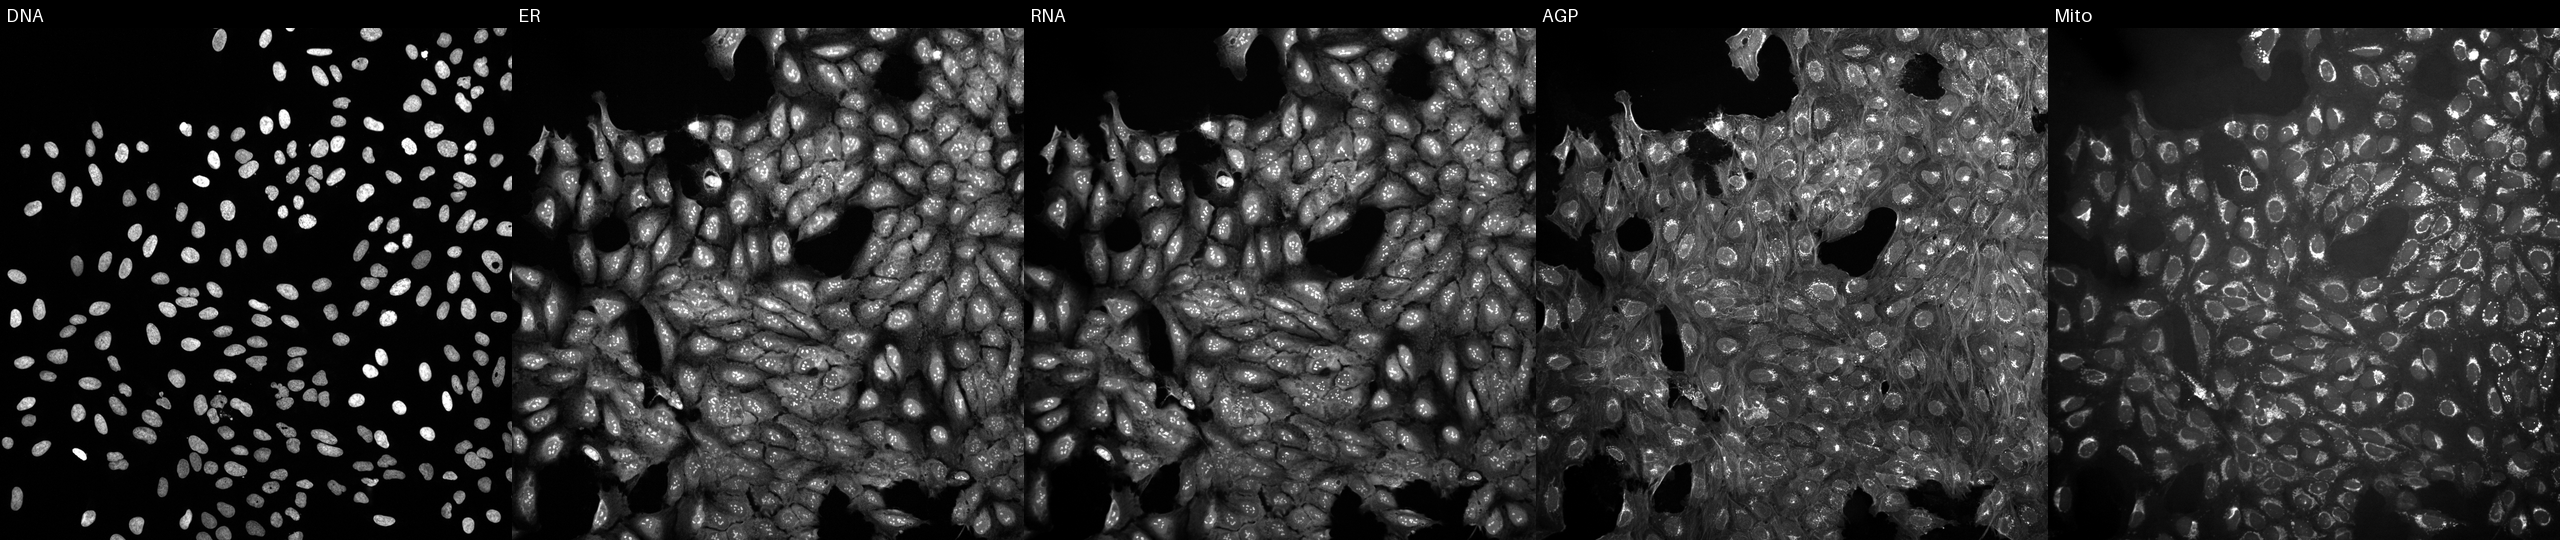
This image strip shows the five Cell Painting channels for a single field of U2OS cells exposed to DMSO alone as a negative control (JUMP id JCP2022_033924). Panels show, left to right, DNA (nuclei); ER (endoplasmic reticulum); RNA (nucleoli and cytoplasmic RNA); AGP (actin cytoskeleton, Golgi, and plasma membrane); Mito (mitochondria).